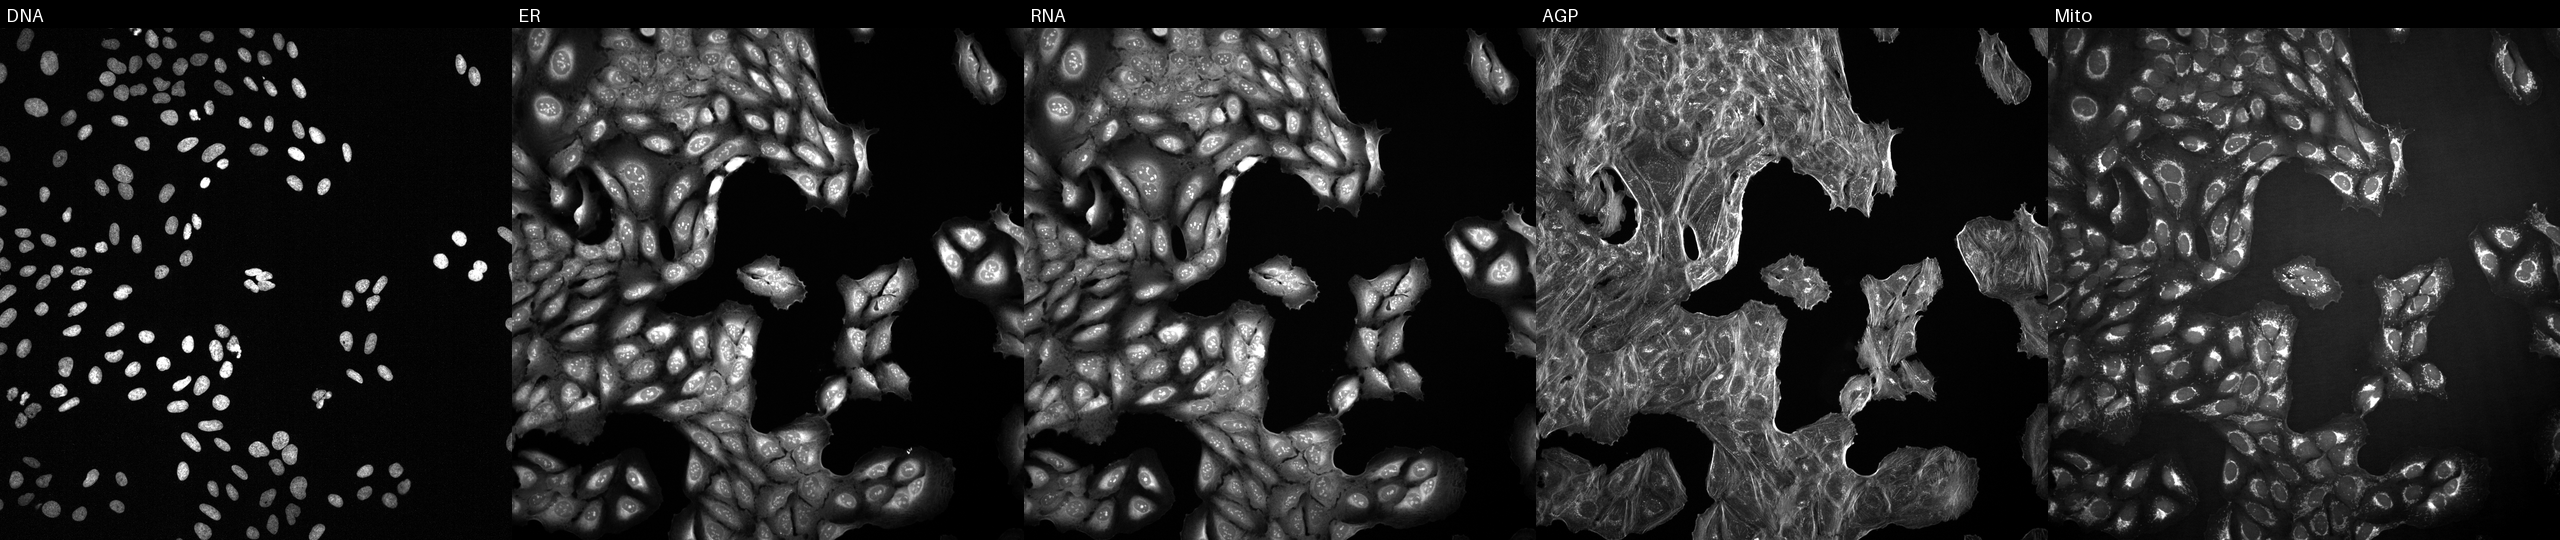
This image strip shows the five Cell Painting channels for a single field of U2OS cells perturbed with a small-molecule compound (InChIKey YPZRXDNIABVGLV-UHFFFAOYSA-N). From left to right: Hoechst 33342, concanavalin A, SYTO 14, phalloidin and WGA, MitoTracker.